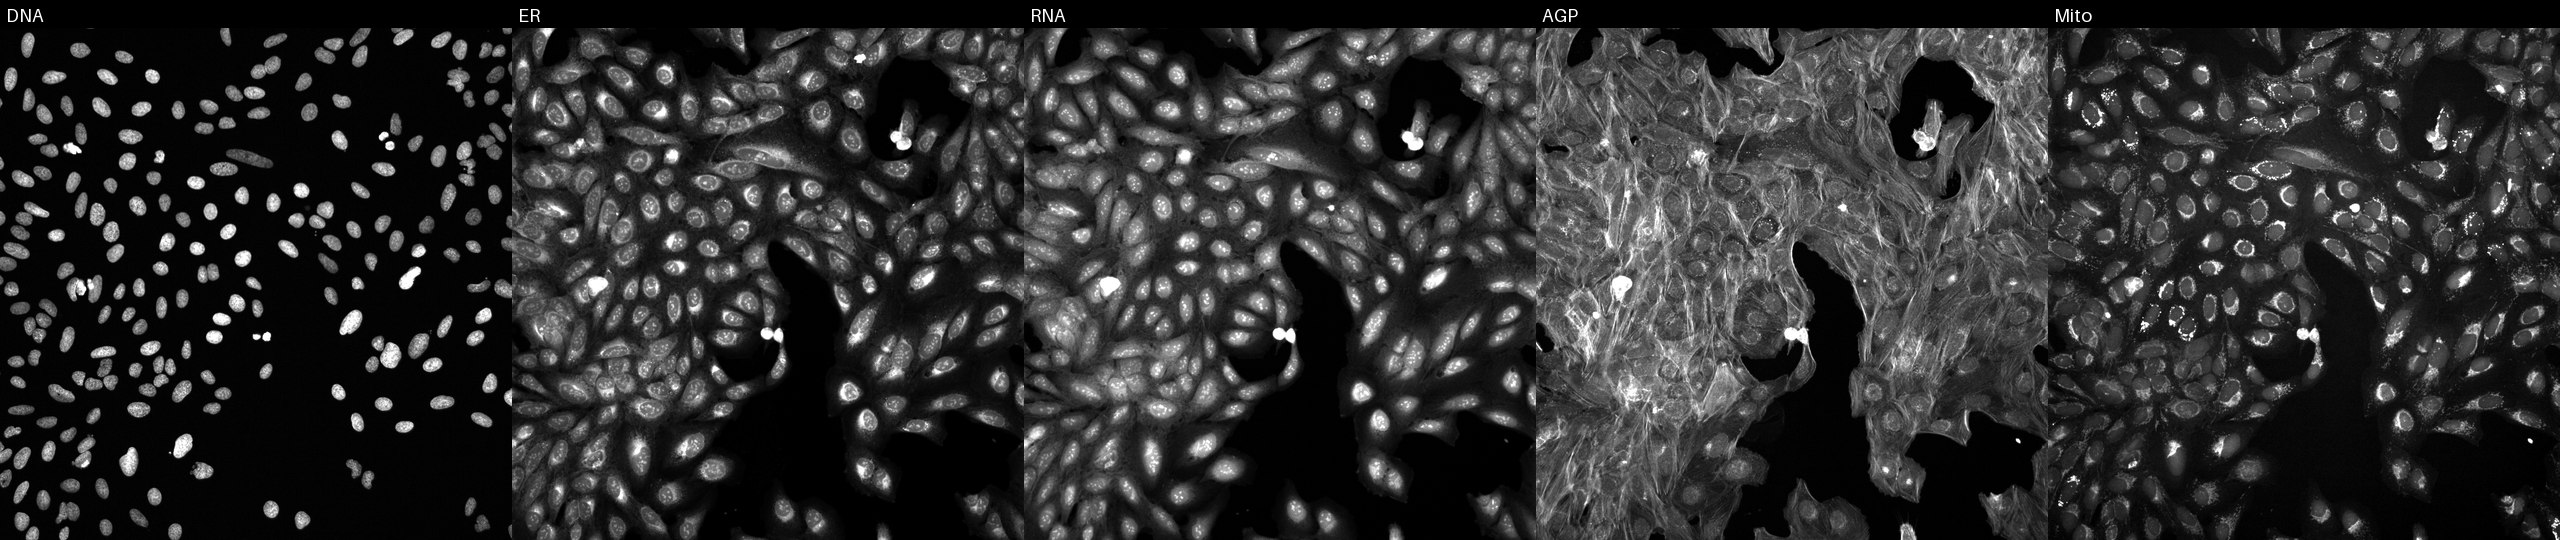
This image strip shows the five Cell Painting channels for a single field of U2OS cells perturbed with a small-molecule compound (InChIKey YZPFEOMNUDZARK-UHFFFAOYSA-N) (JUMP id JCP2022_111903). Panels show, left to right, Hoechst 33342, concanavalin A, SYTO 14, phalloidin and WGA, MitoTracker. Source 6, plate 110000293083, well O13.